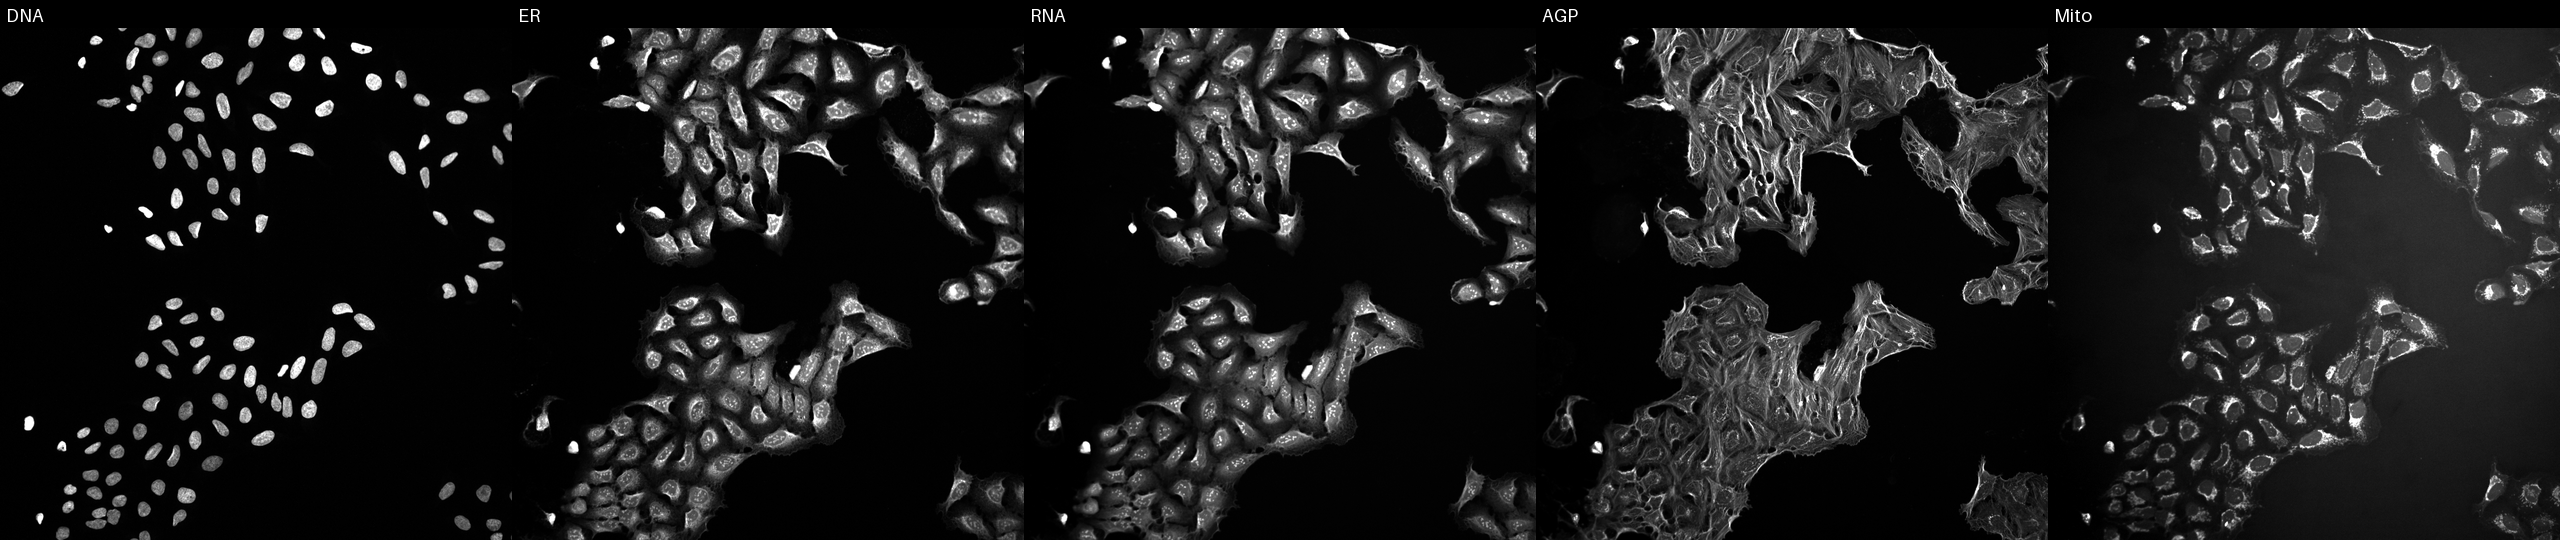
This image strip shows the five Cell Painting channels for a single field of U2OS cells exposed to a small-molecule compound (InChIKey AFJRDFWMXUECEW-UHFFFAOYSA-N). From left to right: DNA, ER, RNA, AGP, and Mito. Source 10, plate Dest210726-160150, well L19.